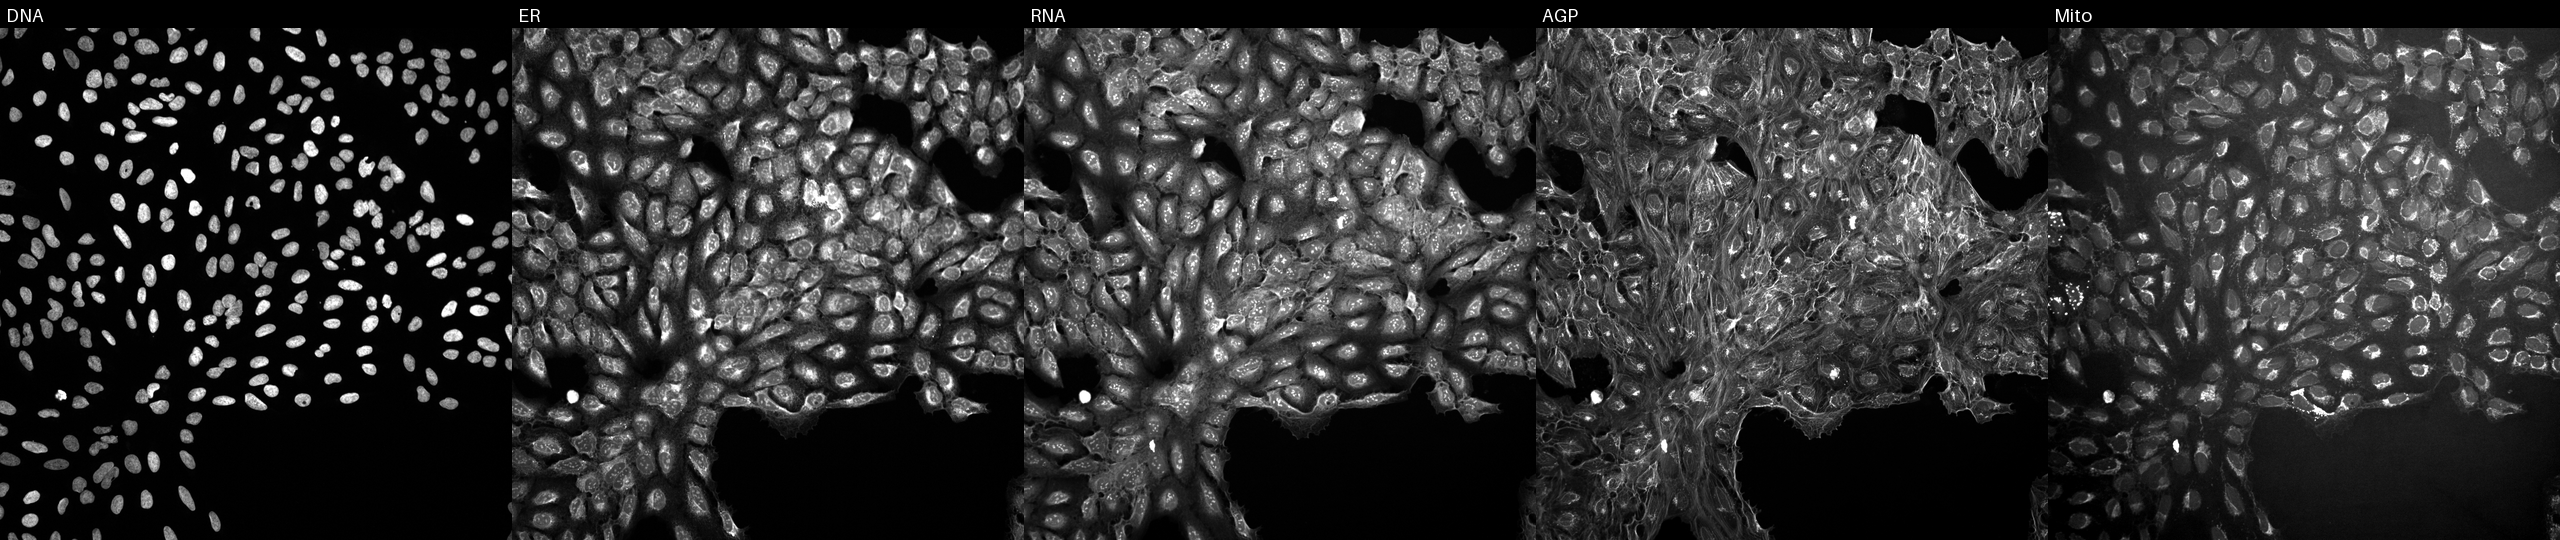
U2OS cells, Cell Painting assay, in an empty control well (no perturbation) (JUMP id JCP2022_999999). Panels show, left to right, DNA (nuclei); ER (endoplasmic reticulum); RNA (nucleoli and cytoplasmic RNA); AGP (actin cytoskeleton, Golgi, and plasma membrane); Mito (mitochondria). Each panel is percentile-stretched 16-bit fluorescence. Source 10, plate Dest210531-152324, well B06.